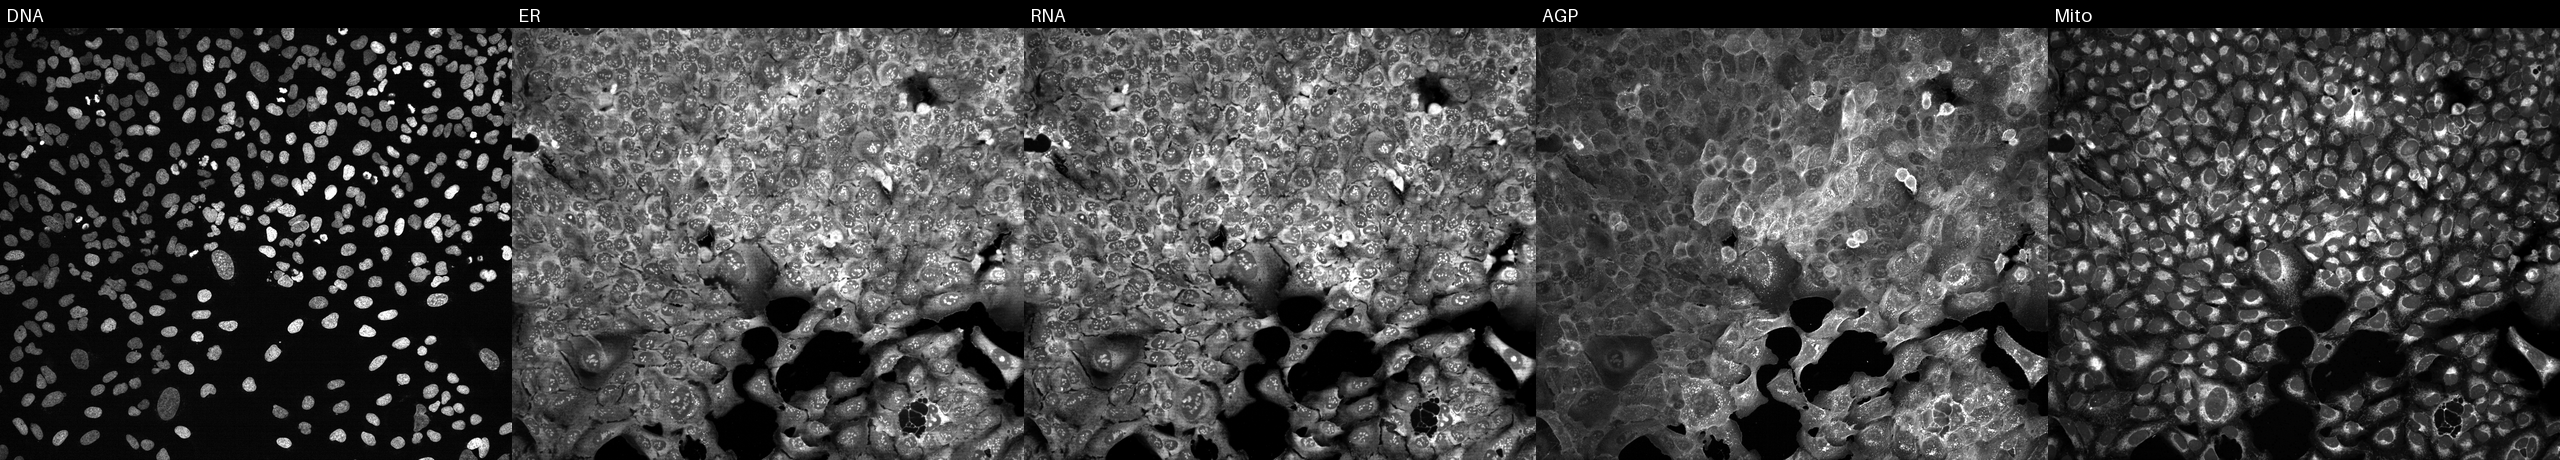
This image strip shows the five Cell Painting channels for a single field of U2OS cells with CAPN5 knocked out by CRISPR. Channels (left→right): DNA, ER, RNA, AGP, and Mito. Source 13, plate CP-CC9-R6-19, well M11.